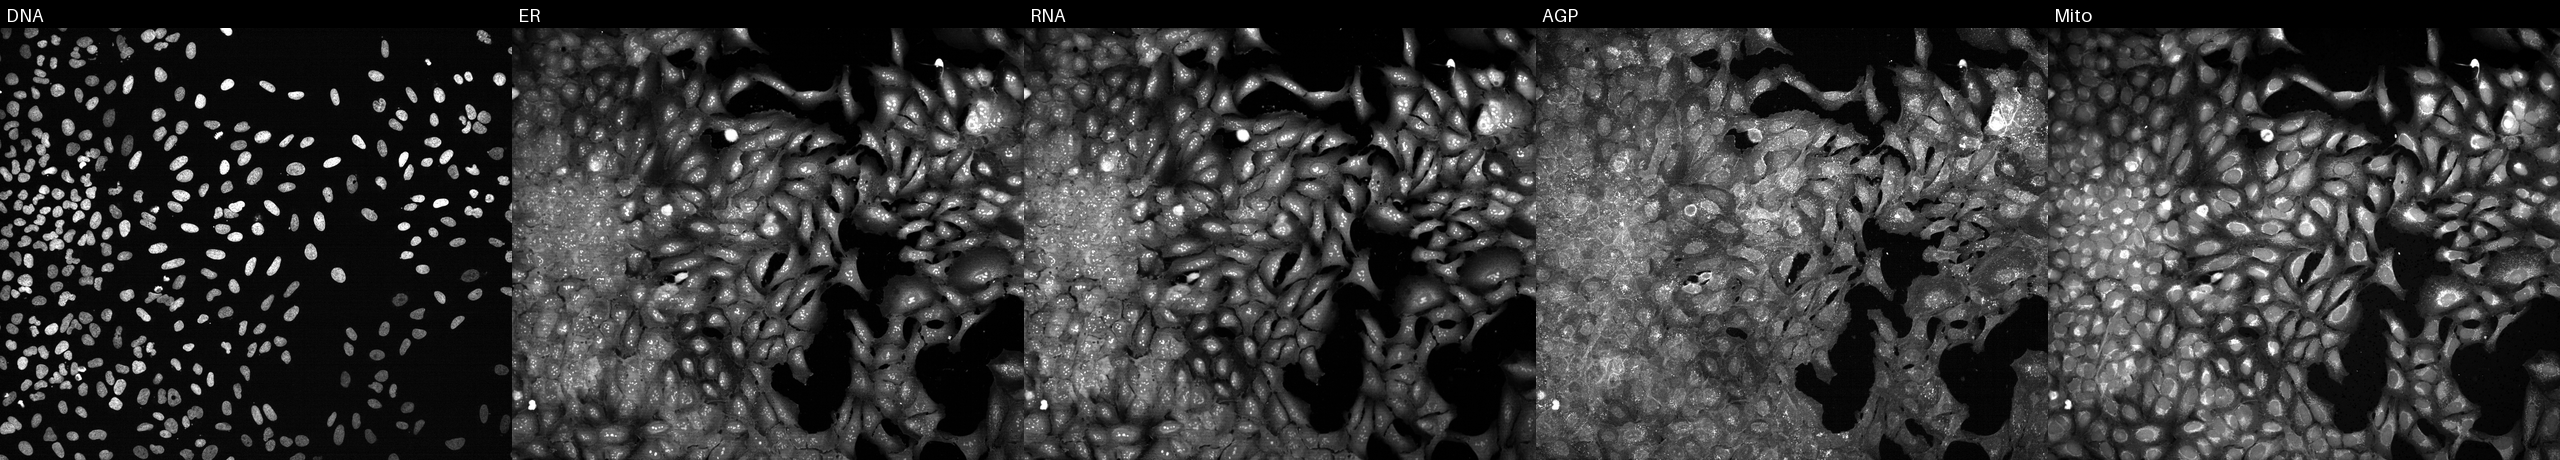
This image strip shows the five Cell Painting channels for a single field of U2OS cells CRISPR-edited to disrupt LPGAT1 (JUMP id JCP2022_803890). The five panels, left to right, show Hoechst 33342, concanavalin A, SYTO 14, phalloidin and WGA, MitoTracker.